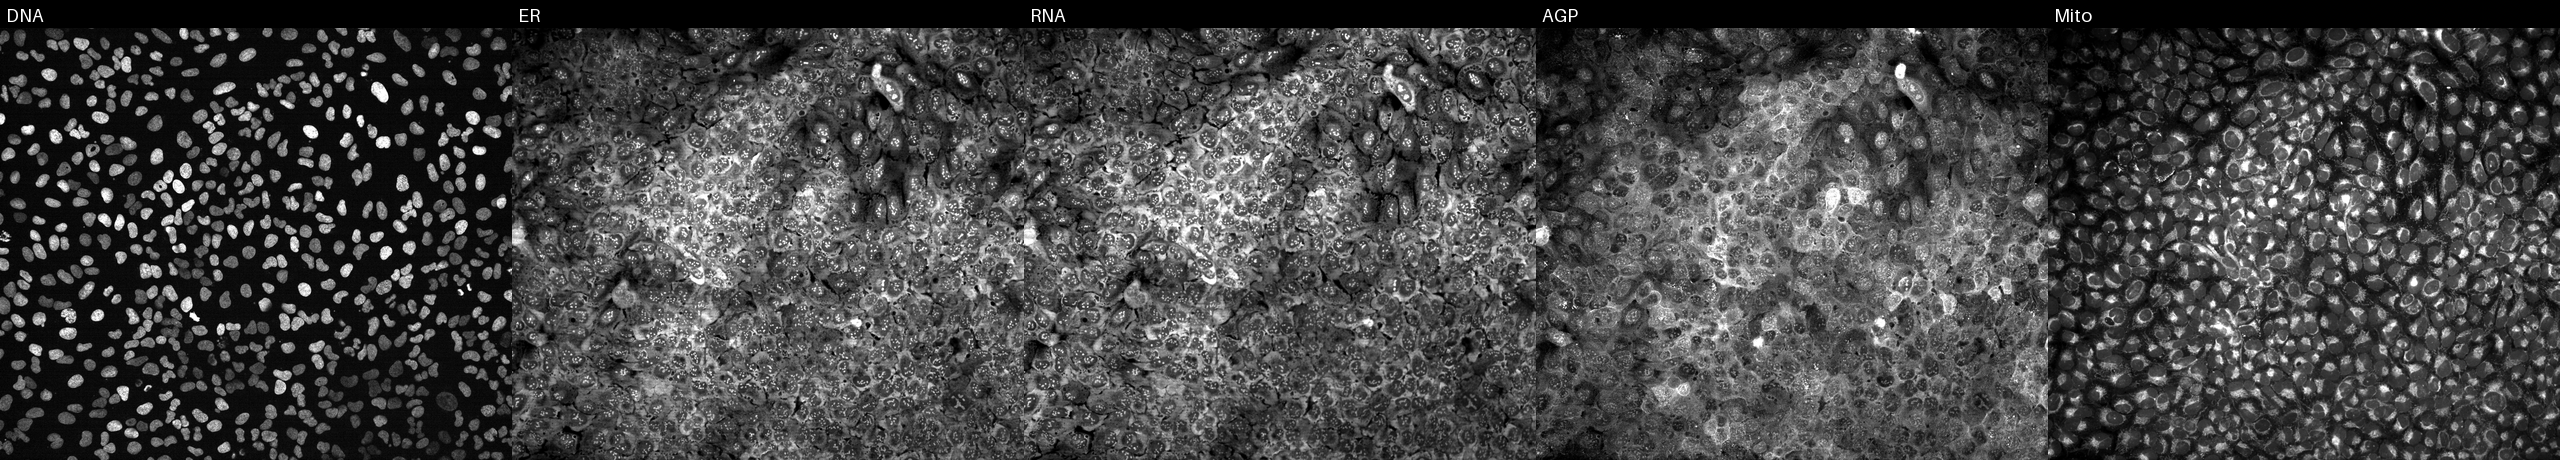
Five-channel Cell Painting image of U2OS cells following CRISPR knockout of SLC25A18. Panels show, left to right, Hoechst 33342, concanavalin A, SYTO 14, phalloidin and WGA, MitoTracker.